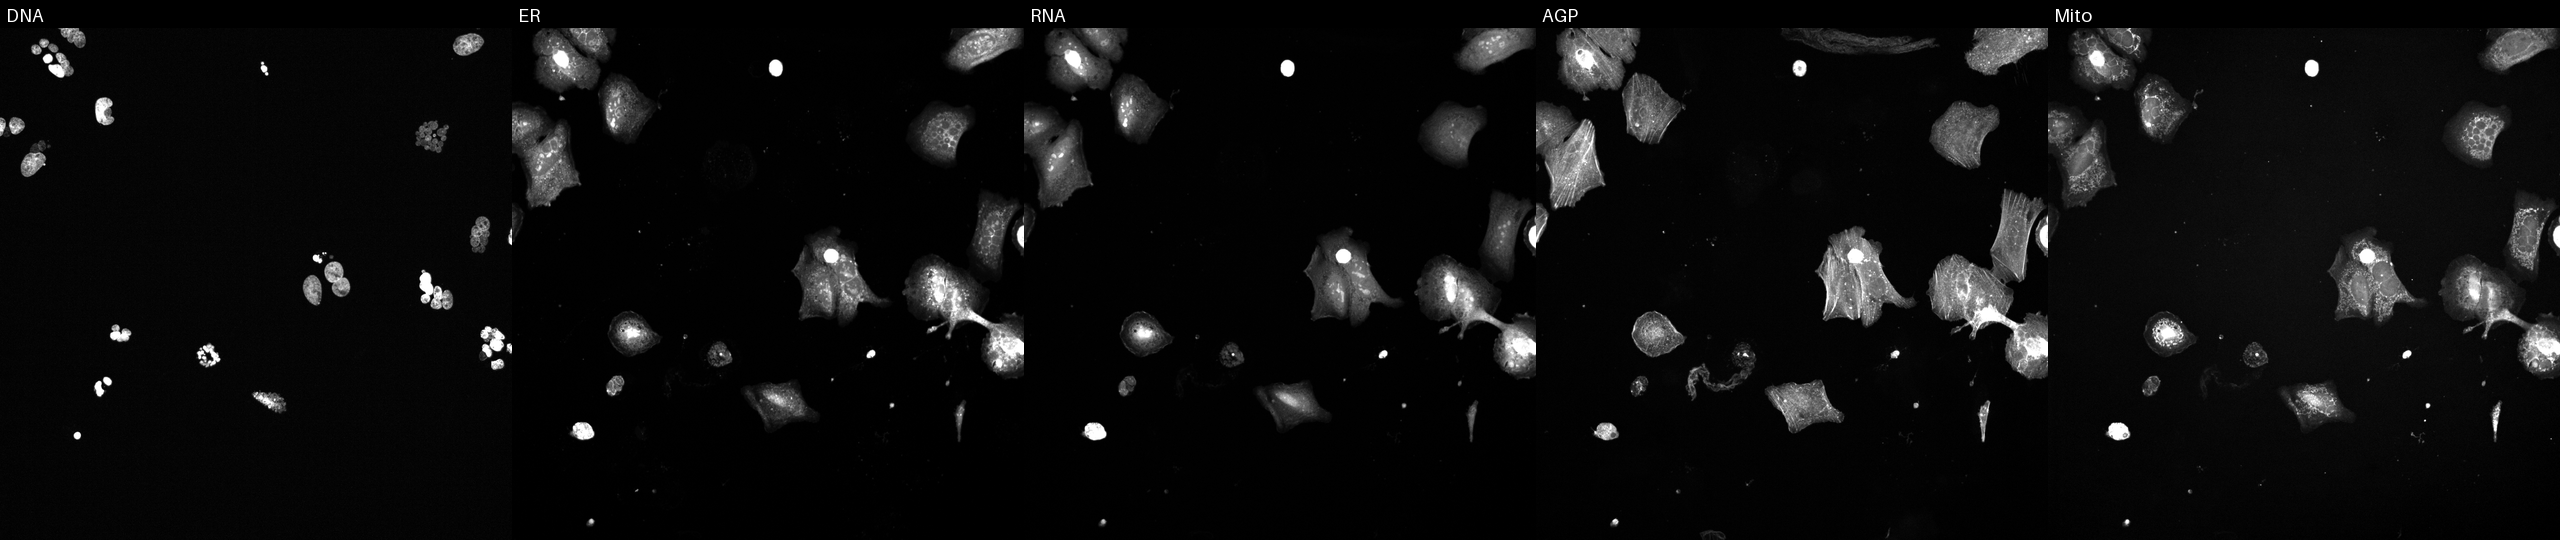
Five-channel Cell Painting image of U2OS cells perturbed with a small-molecule compound [SMILES: COc1cc2c(c(OC)c1OC)-c1ccc(OC)c(=O)cc1C(NC(C)=O)CC2]. The five panels, left to right, show DNA (nuclei); ER (endoplasmic reticulum); RNA (nucleoli and cytoplasmic RNA); AGP (actin cytoskeleton, Golgi, and plasma membrane); Mito (mitochondria). Source 6, plate 110000294901, well F19.